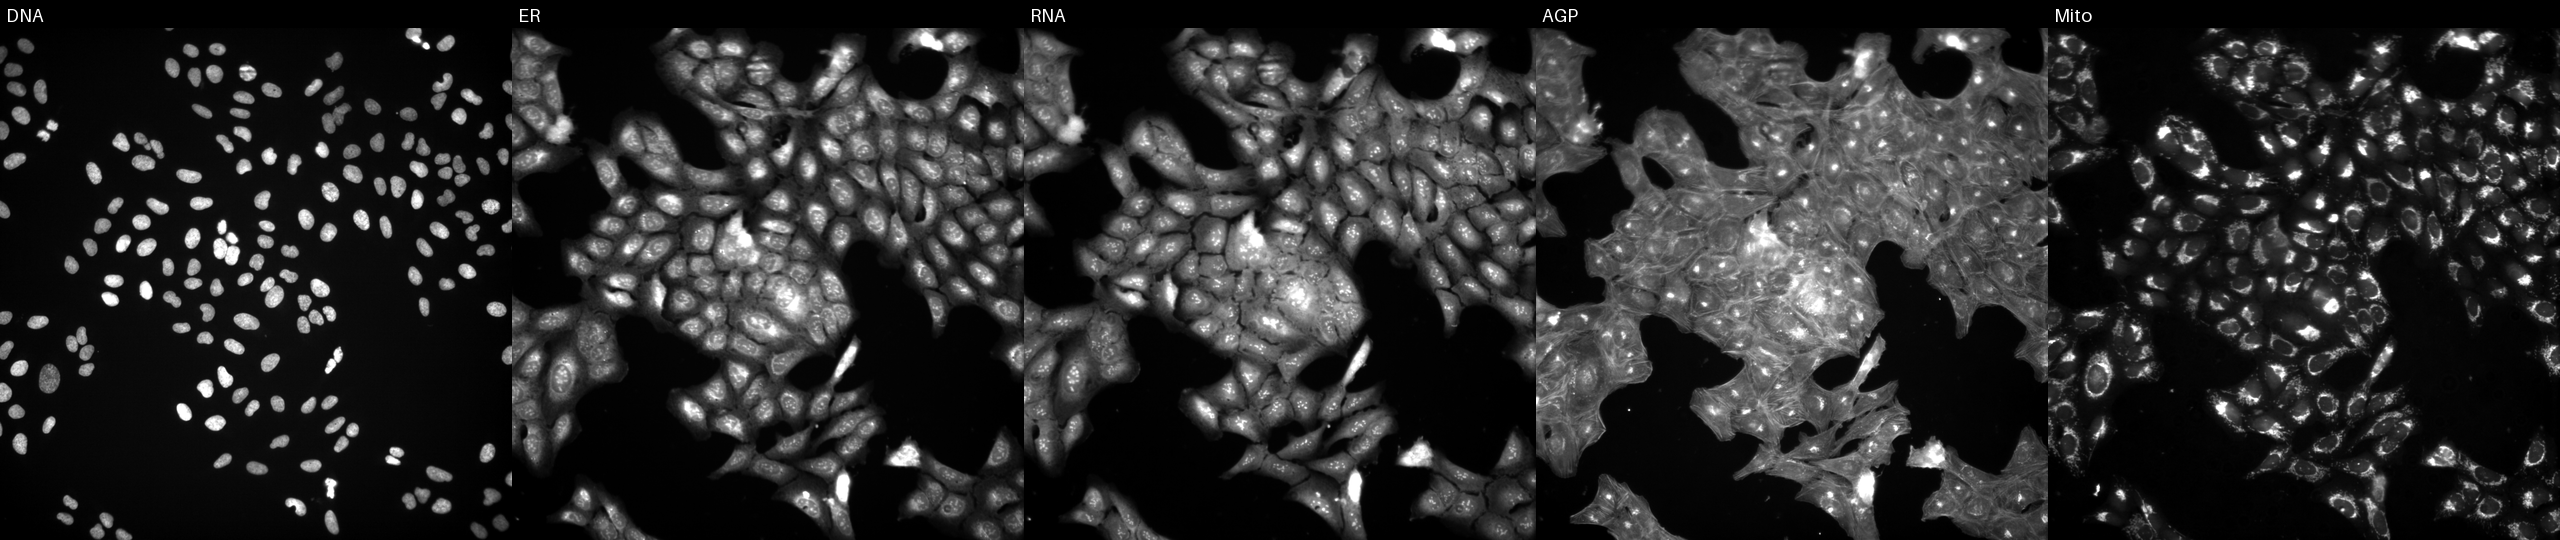
U2OS cells, Cell Painting assay, treated with DMSO vehicle only (negative control). Channels (left→right): DNA (nuclei); ER (endoplasmic reticulum); RNA (nucleoli and cytoplasmic RNA); AGP (actin cytoskeleton, Golgi, and plasma membrane); Mito (mitochondria). Each panel is percentile-stretched 16-bit fluorescence.